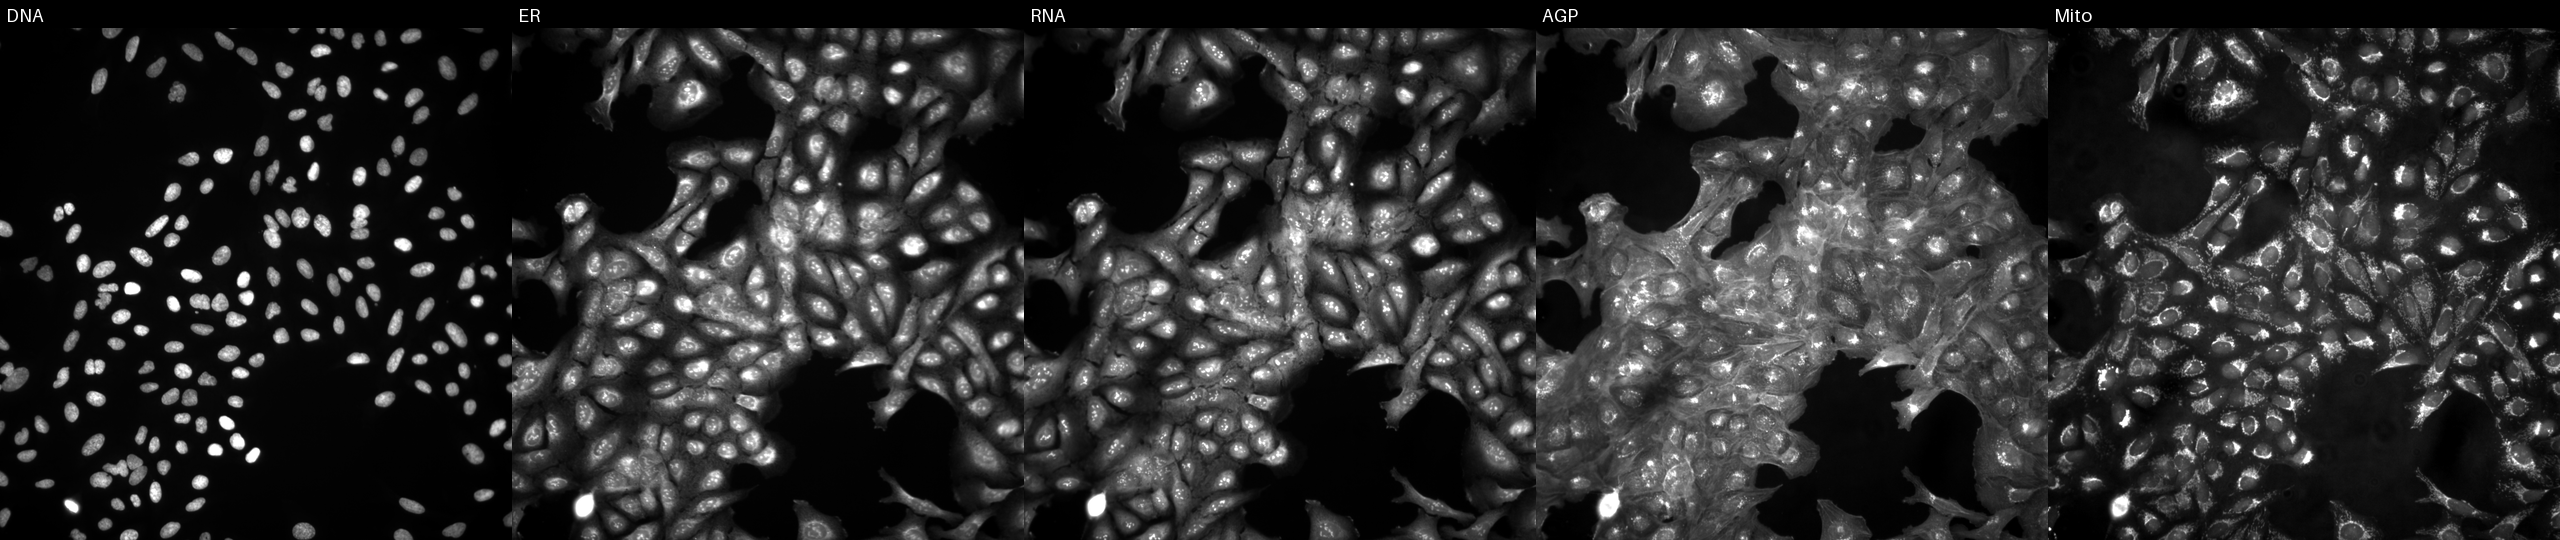
This image strip shows the five Cell Painting channels for a single field of U2OS cells untreated (empty-well control). From left to right: Hoechst 33342, concanavalin A, SYTO 14, phalloidin and WGA, MitoTracker.